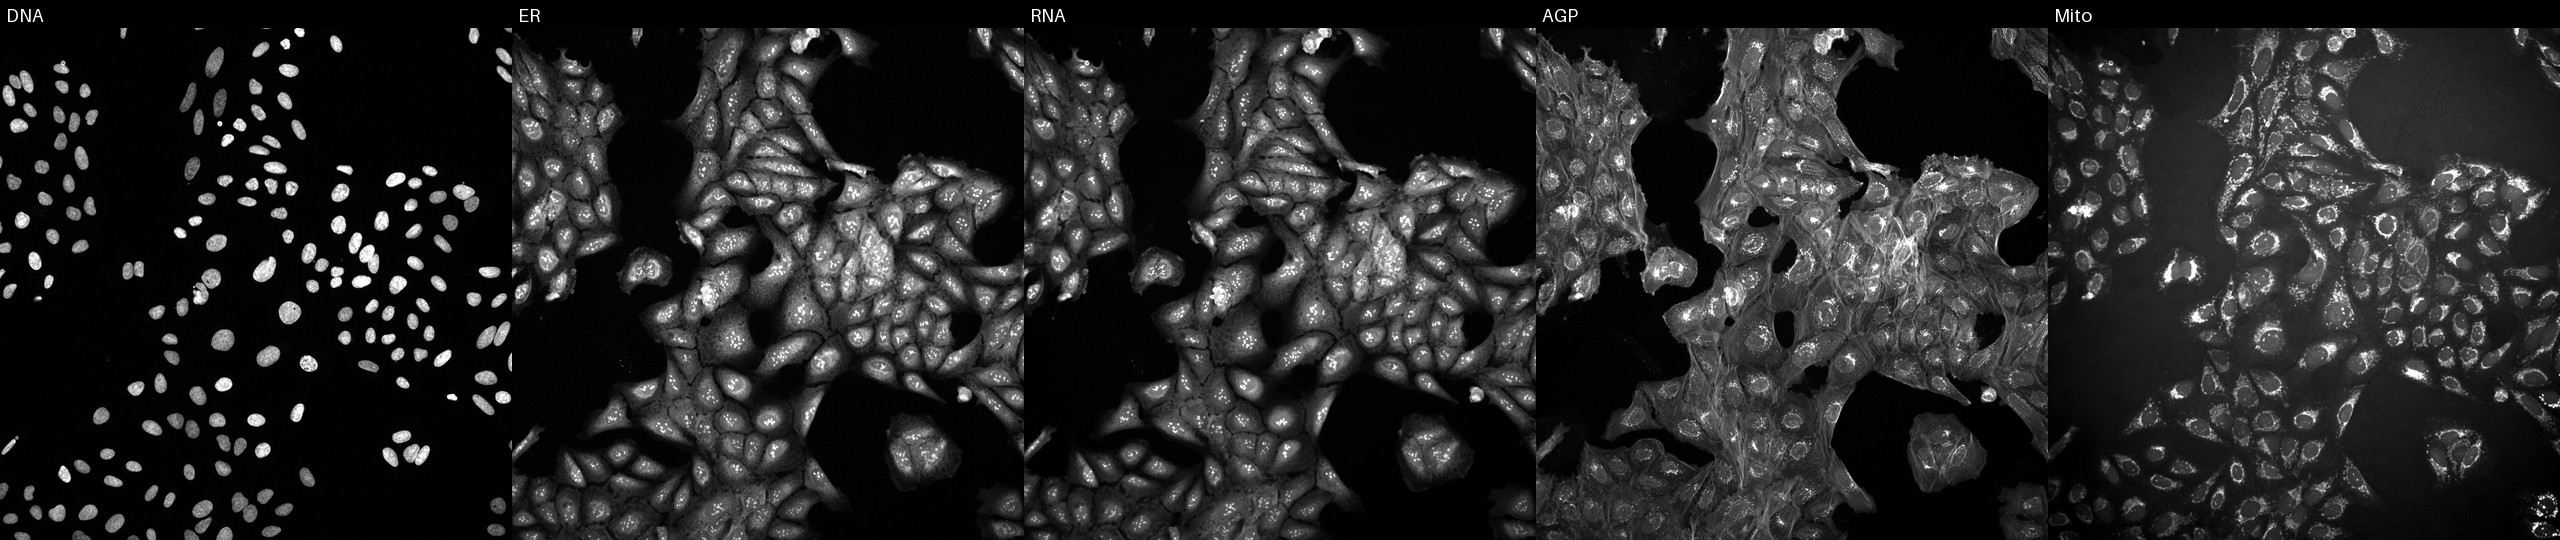
U2OS cells, Cell Painting assay, perturbed with a small-molecule compound (InChIKey HIFPEJAEEHTZAV-UHFFFAOYSA-N) (JUMP id JCP2022_030380). Panels show, left to right, DNA, ER, RNA, AGP, and Mito. Each panel is percentile-stretched 16-bit fluorescence.